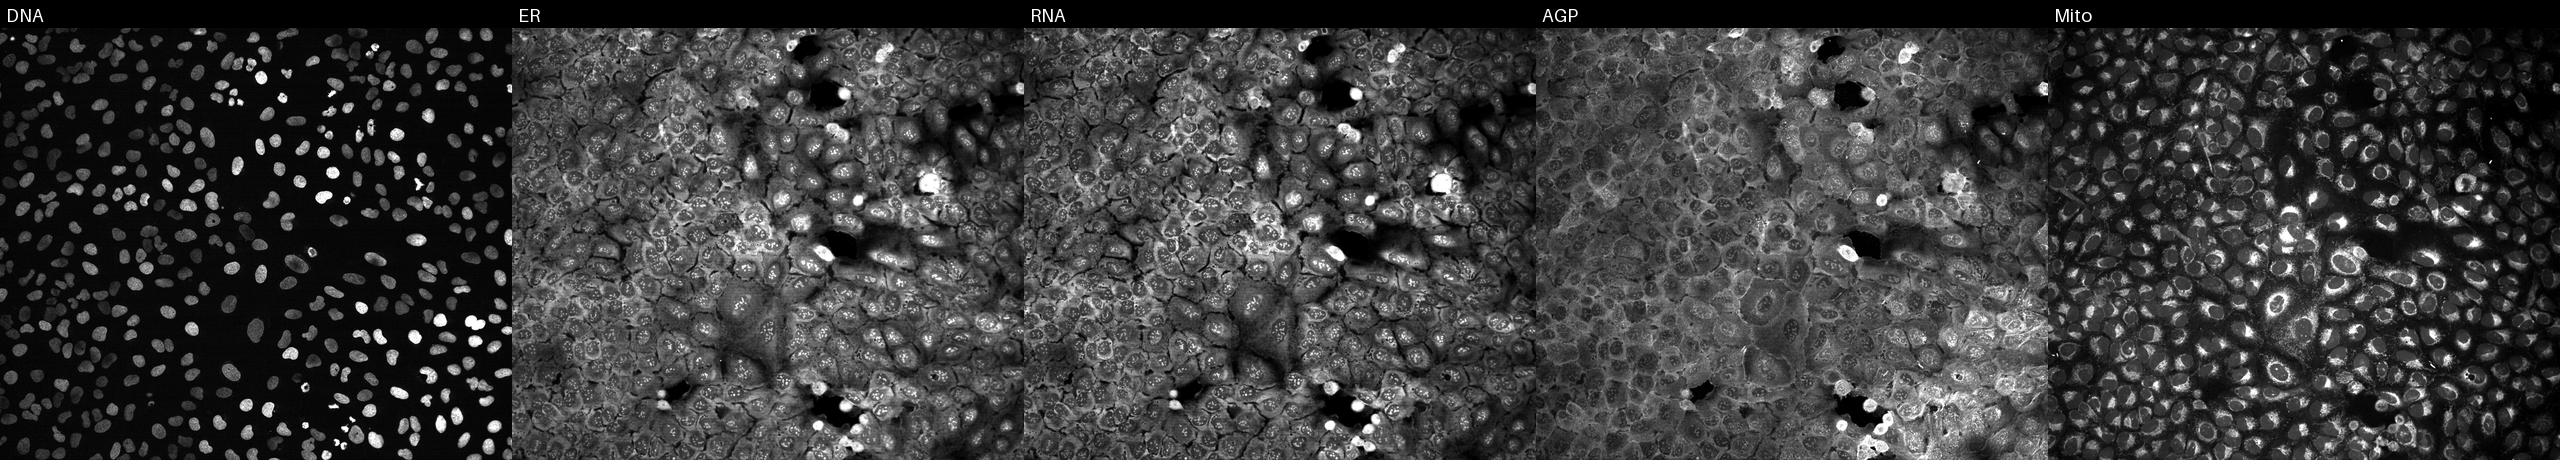
This image strip shows the five Cell Painting channels for a single field of U2OS cells following CRISPR knockout of LIG4 (JUMP id JCP2022_803839). Panels show, left to right, DNA, ER, RNA, AGP, and Mito.